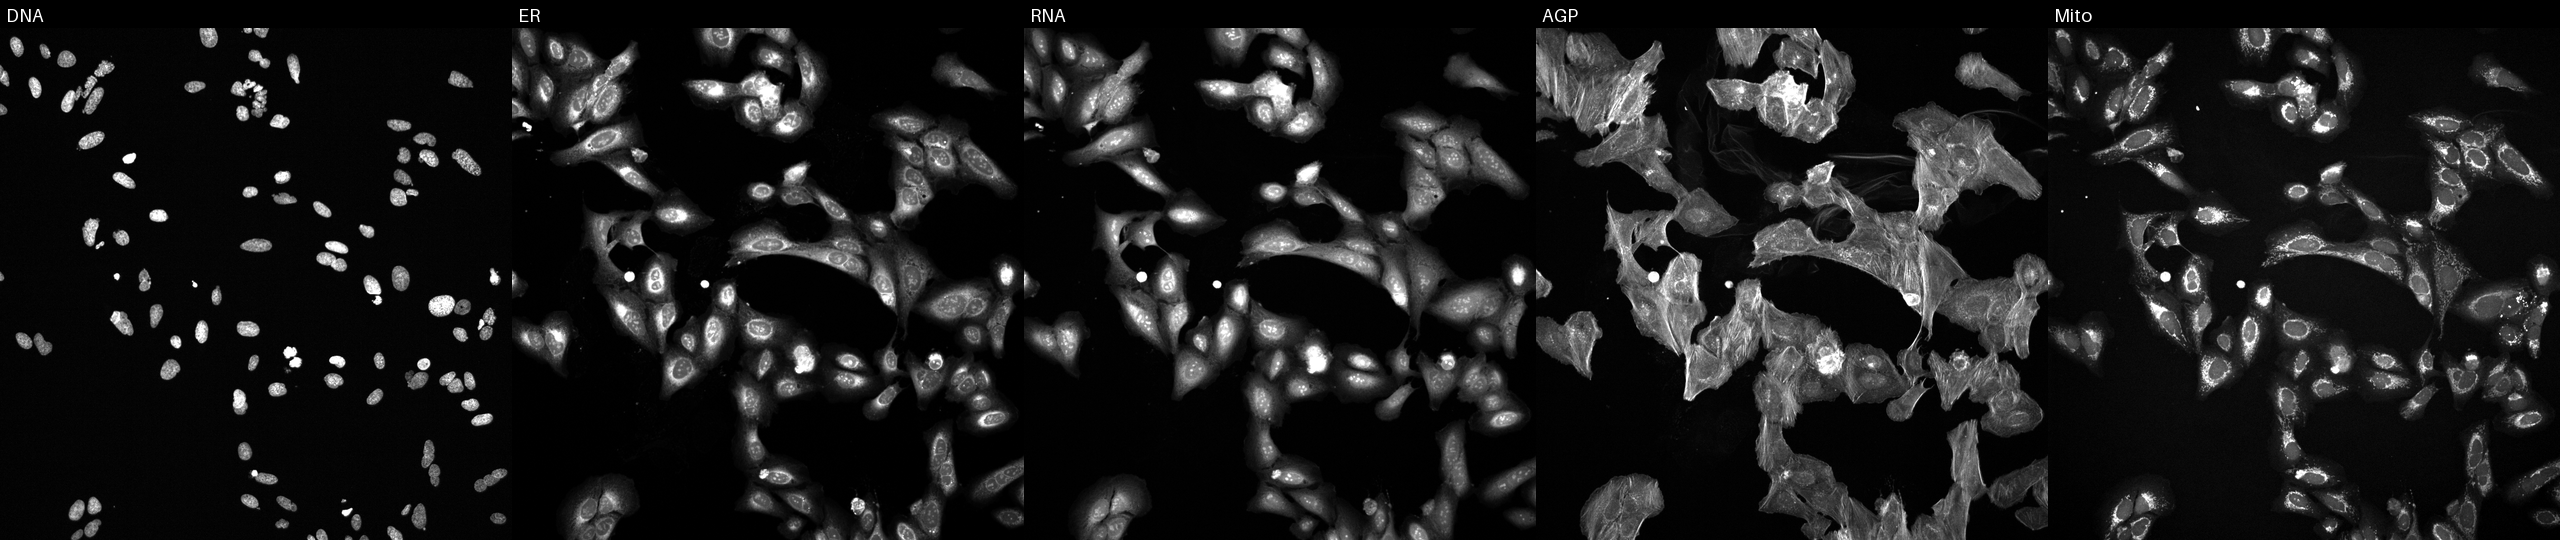
JUMP Cell Painting — TARGET2 plate. U2OS cells treated with a small-molecule compound (InChIKey HSTZMXCBWJGKHG-UHFFFAOYSA-N) (JUMP id JCP2022_032353). Panels show, left to right, DNA (nuclei); ER (endoplasmic reticulum); RNA (nucleoli and cytoplasmic RNA); AGP (actin cytoskeleton, Golgi, and plasma membrane); Mito (mitochondria).